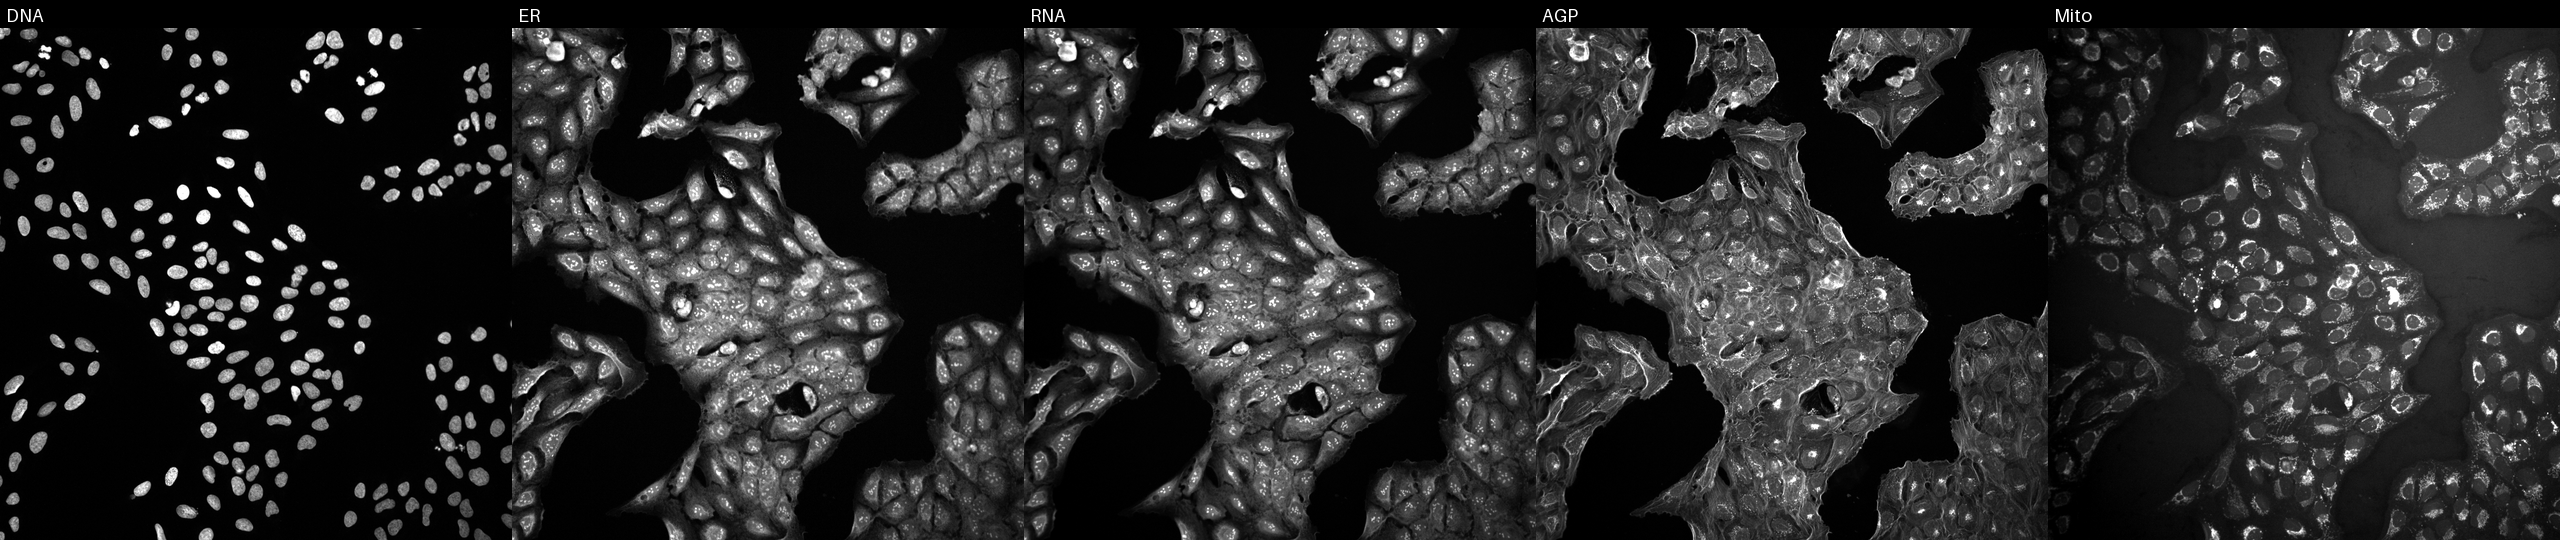
JUMP Cell Painting — COMPOUND plate. U2OS cells in an empty control well (no perturbation). The five panels, left to right, show Hoechst 33342, concanavalin A, SYTO 14, phalloidin and WGA, MitoTracker. Source 10, plate Dest210531-152149, well K13.